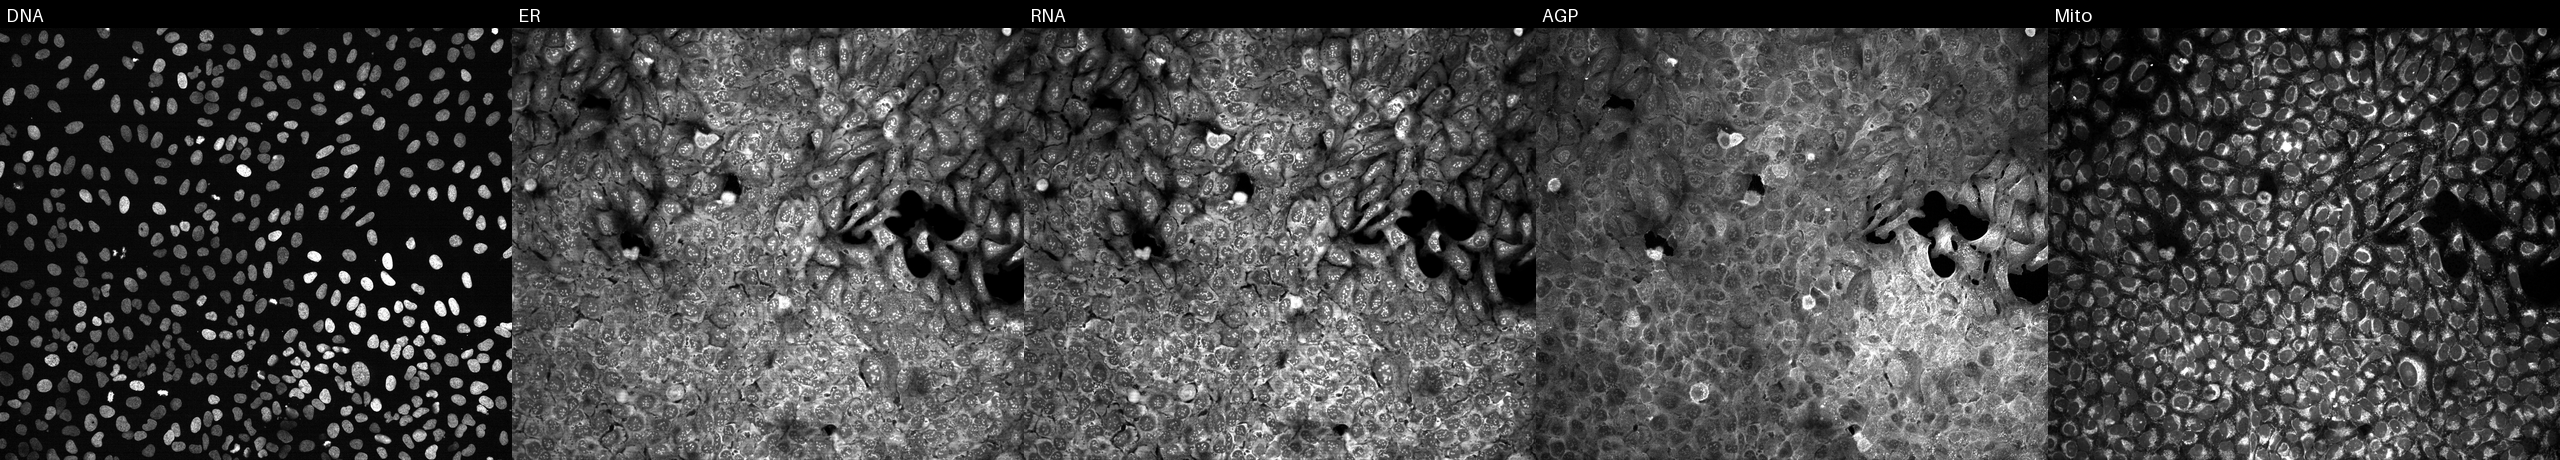
Five-channel Cell Painting image of U2OS cells exposed to the positive-control compound aloxistatin (JUMP id JCP2022_085227). Panels show, left to right, DNA (nuclei); ER (endoplasmic reticulum); RNA (nucleoli and cytoplasmic RNA); AGP (actin cytoskeleton, Golgi, and plasma membrane); Mito (mitochondria).